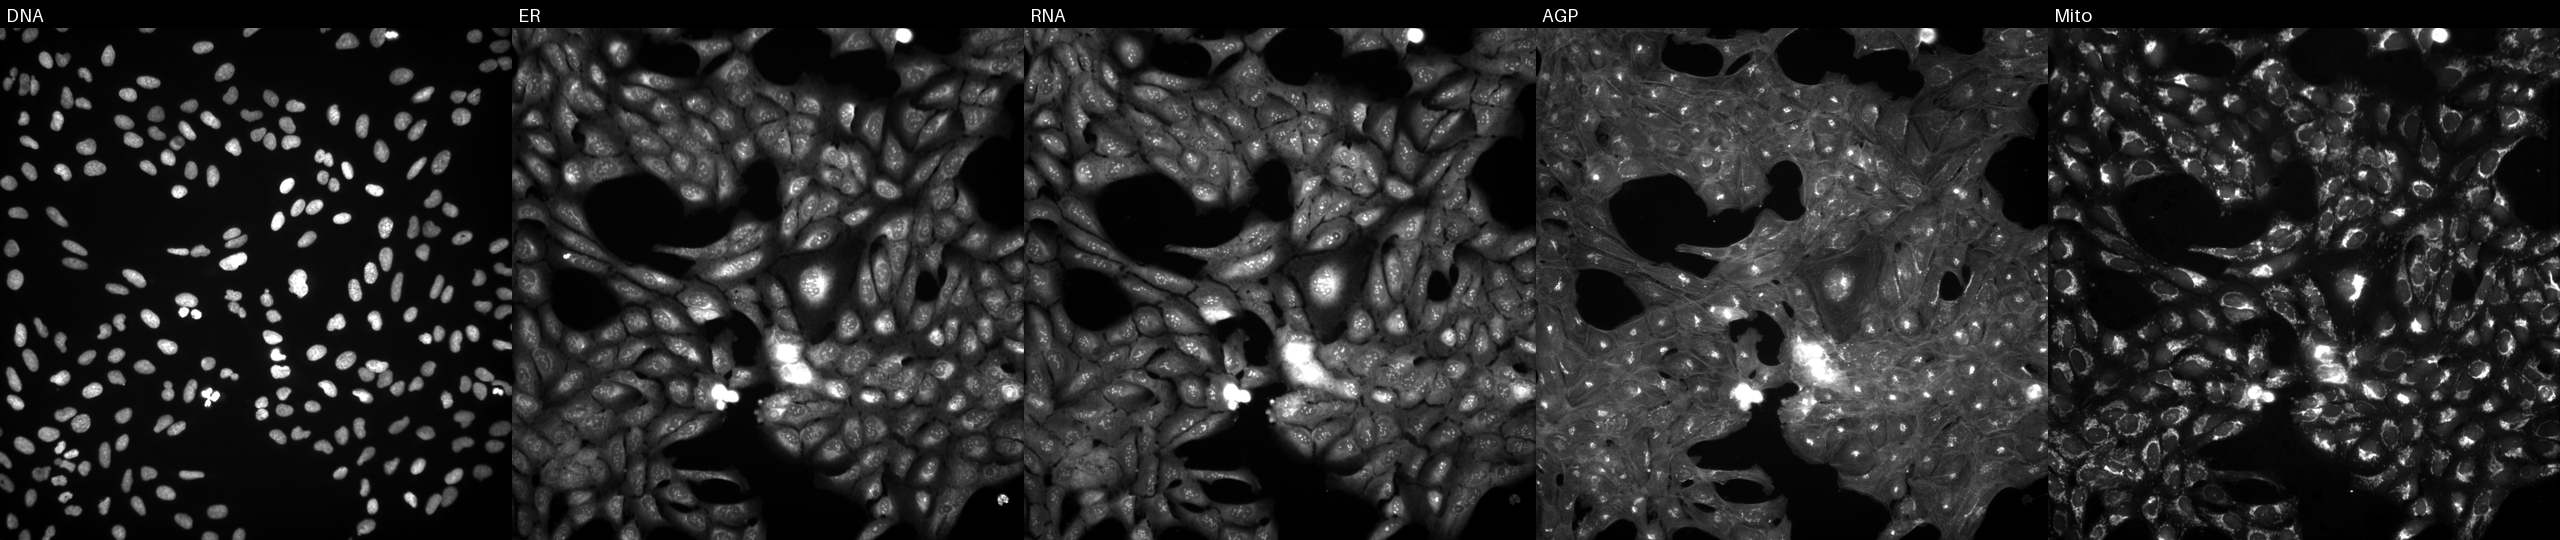
Five-channel Cell Painting image of U2OS cells exposed to DMSO alone as a negative control (JUMP id JCP2022_033924). Panels show, left to right, DNA (nuclei); ER (endoplasmic reticulum); RNA (nucleoli and cytoplasmic RNA); AGP (actin cytoskeleton, Golgi, and plasma membrane); Mito (mitochondria).